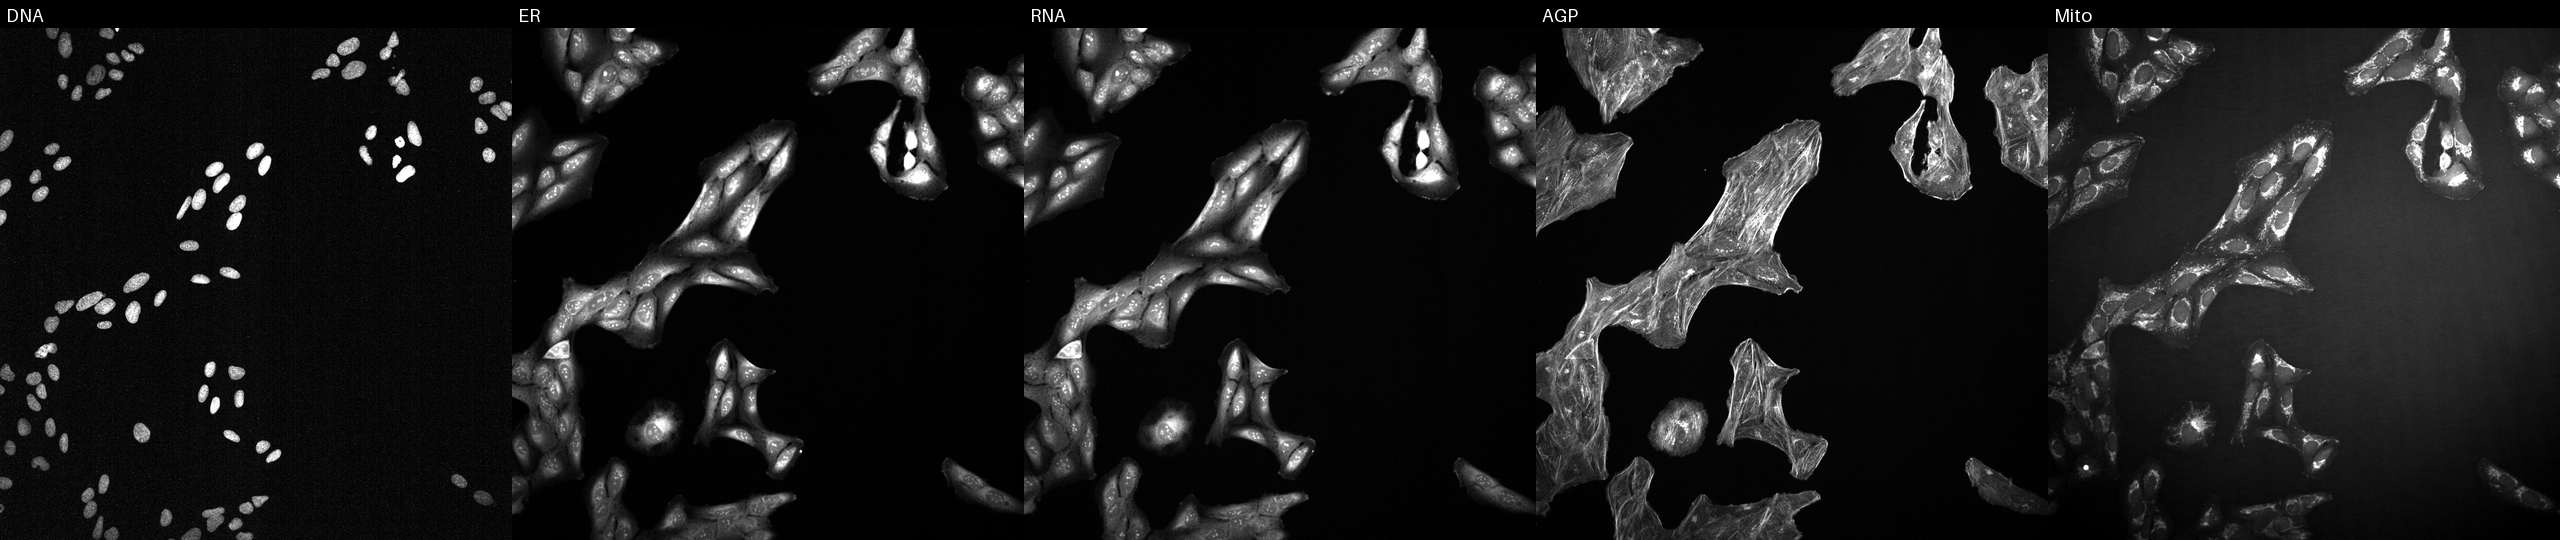
U2OS cells, Cell Painting assay, perturbed with a small-molecule compound [SMILES: NC(CSSCC(N)C(=O)O)C(=O)O]. The five panels, left to right, show Hoechst 33342, concanavalin A, SYTO 14, phalloidin and WGA, MitoTracker. Each panel is percentile-stretched 16-bit fluorescence. Source 2, plate 1053599503, well A18.